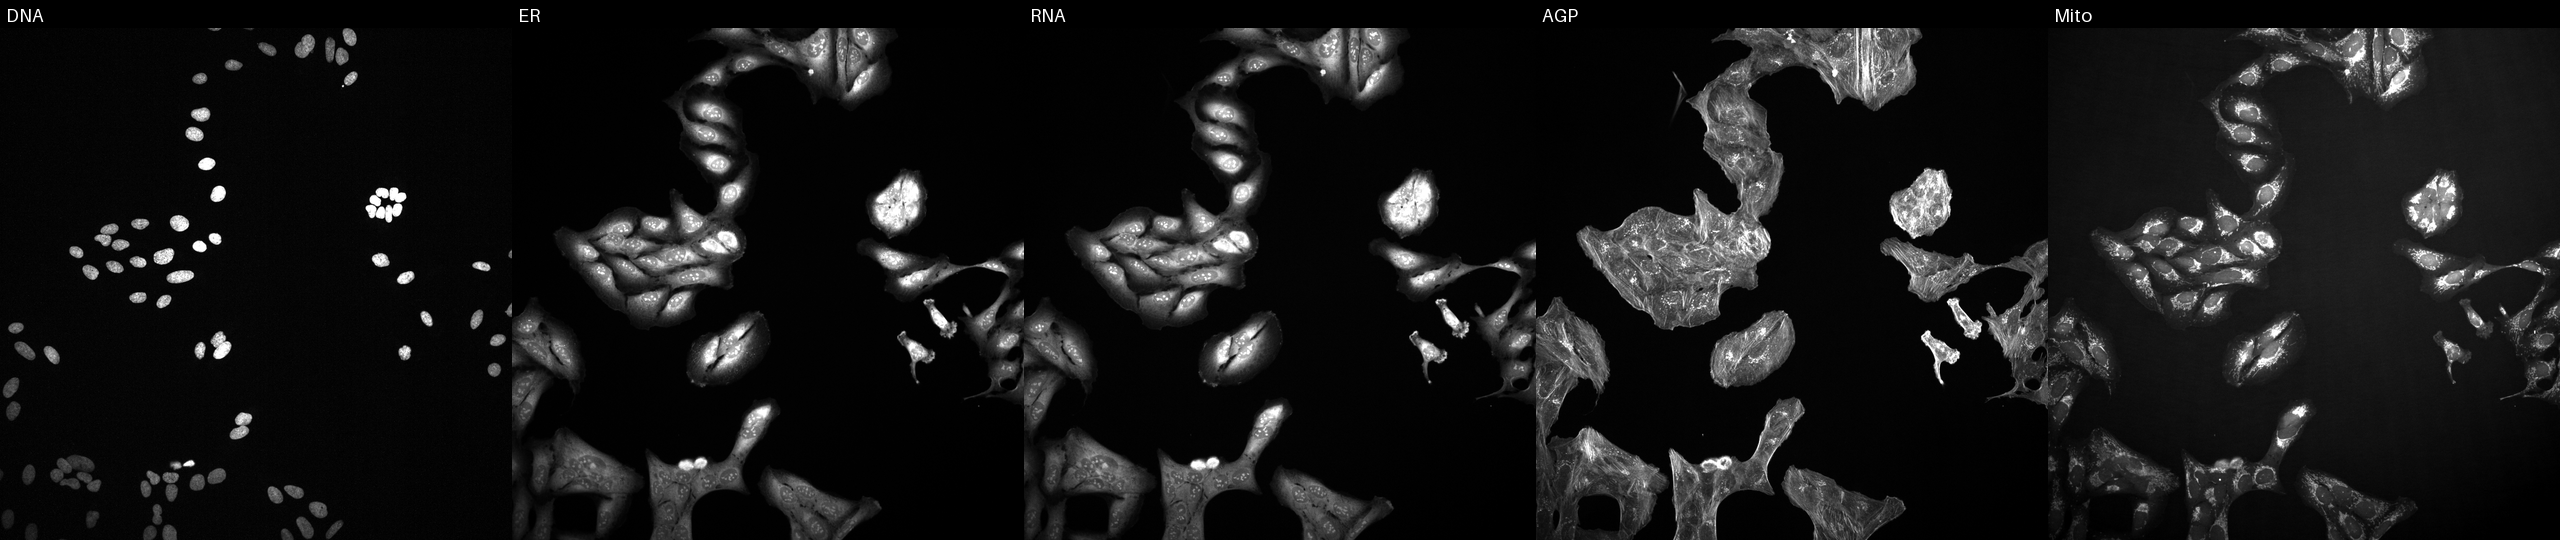
High-content fluorescence microscopy (Cell Painting). Cell line: U2OS. Perturbation: exposed to a small-molecule compound. The five panels, left to right, show DNA (nuclei); ER (endoplasmic reticulum); RNA (nucleoli and cytoplasmic RNA); AGP (actin cytoskeleton, Golgi, and plasma membrane); Mito (mitochondria).